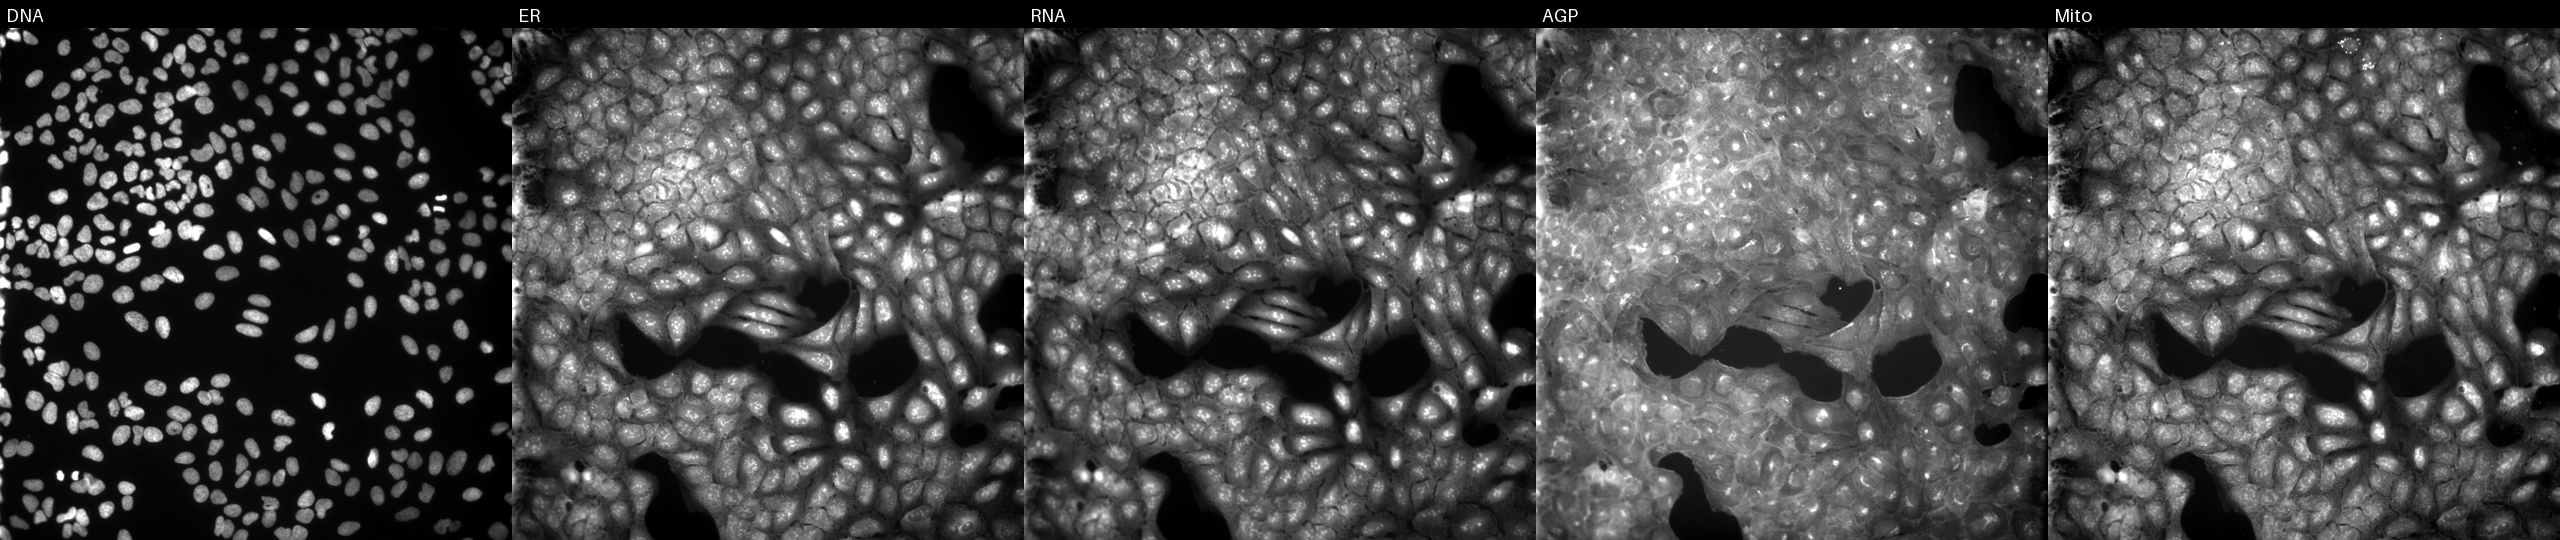
Five-channel Cell Painting image of U2OS cells exposed to a small-molecule compound (InChIKey VWZYYADNGALDJX-UHFFFAOYSA-N) (JUMP id JCP2022_096860). From left to right: Hoechst 33342, concanavalin A, SYTO 14, phalloidin and WGA, MitoTracker.